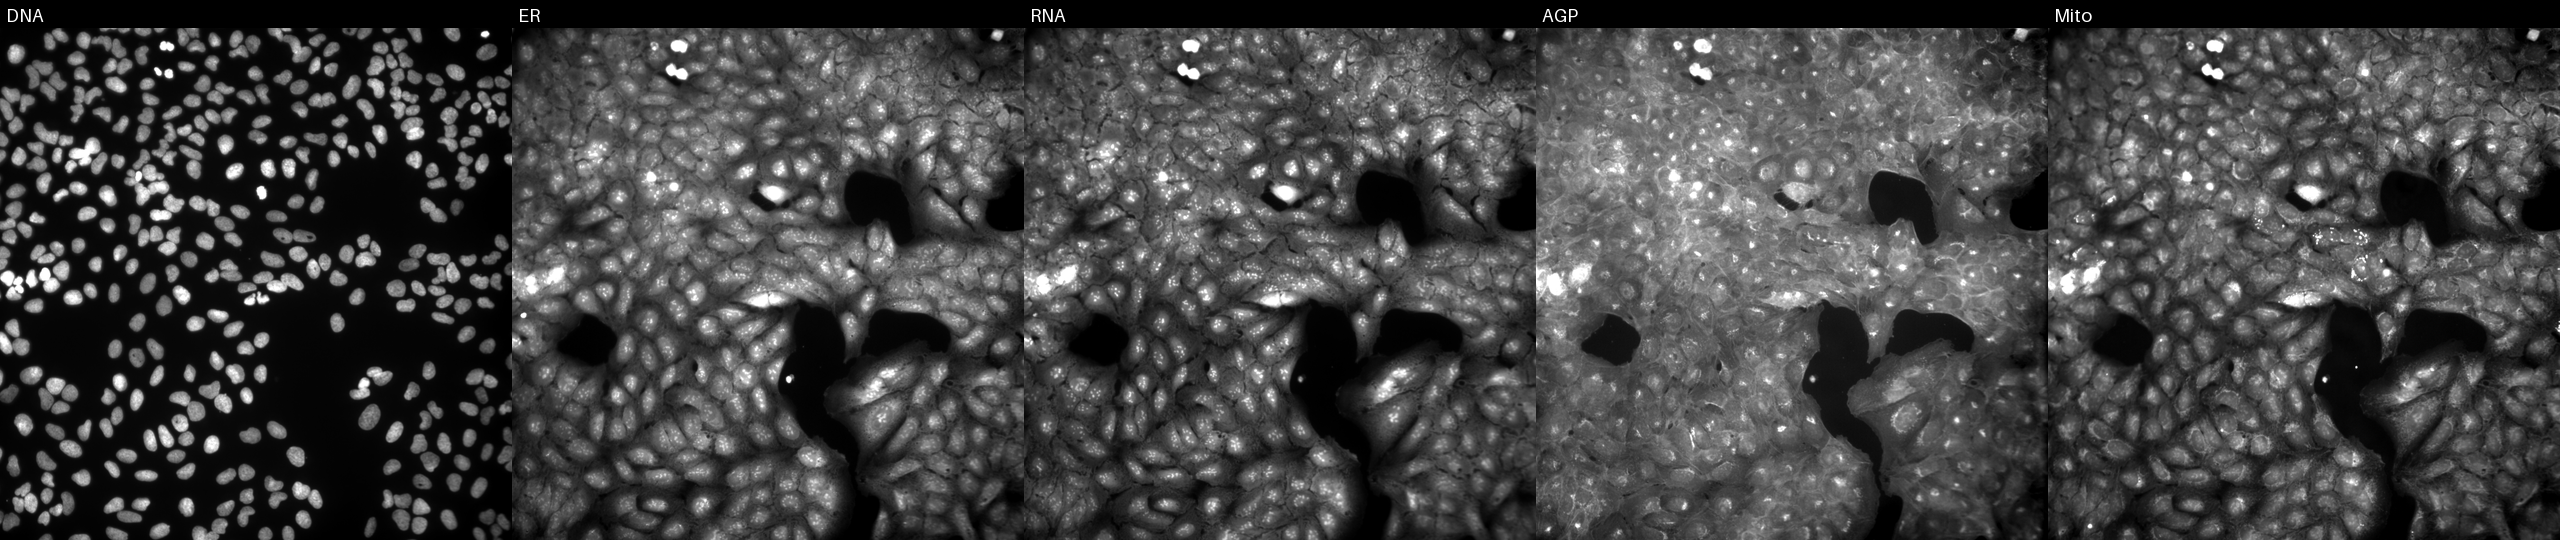
This image strip shows the five Cell Painting channels for a single field of U2OS cells perturbed with a small-molecule compound (InChIKey AQTNTPKTHVSGJN-UHFFFAOYSA-N). Channels (left→right): Hoechst 33342, concanavalin A, SYTO 14, phalloidin and WGA, MitoTracker. Source 9, plate GR00003381, well O41.